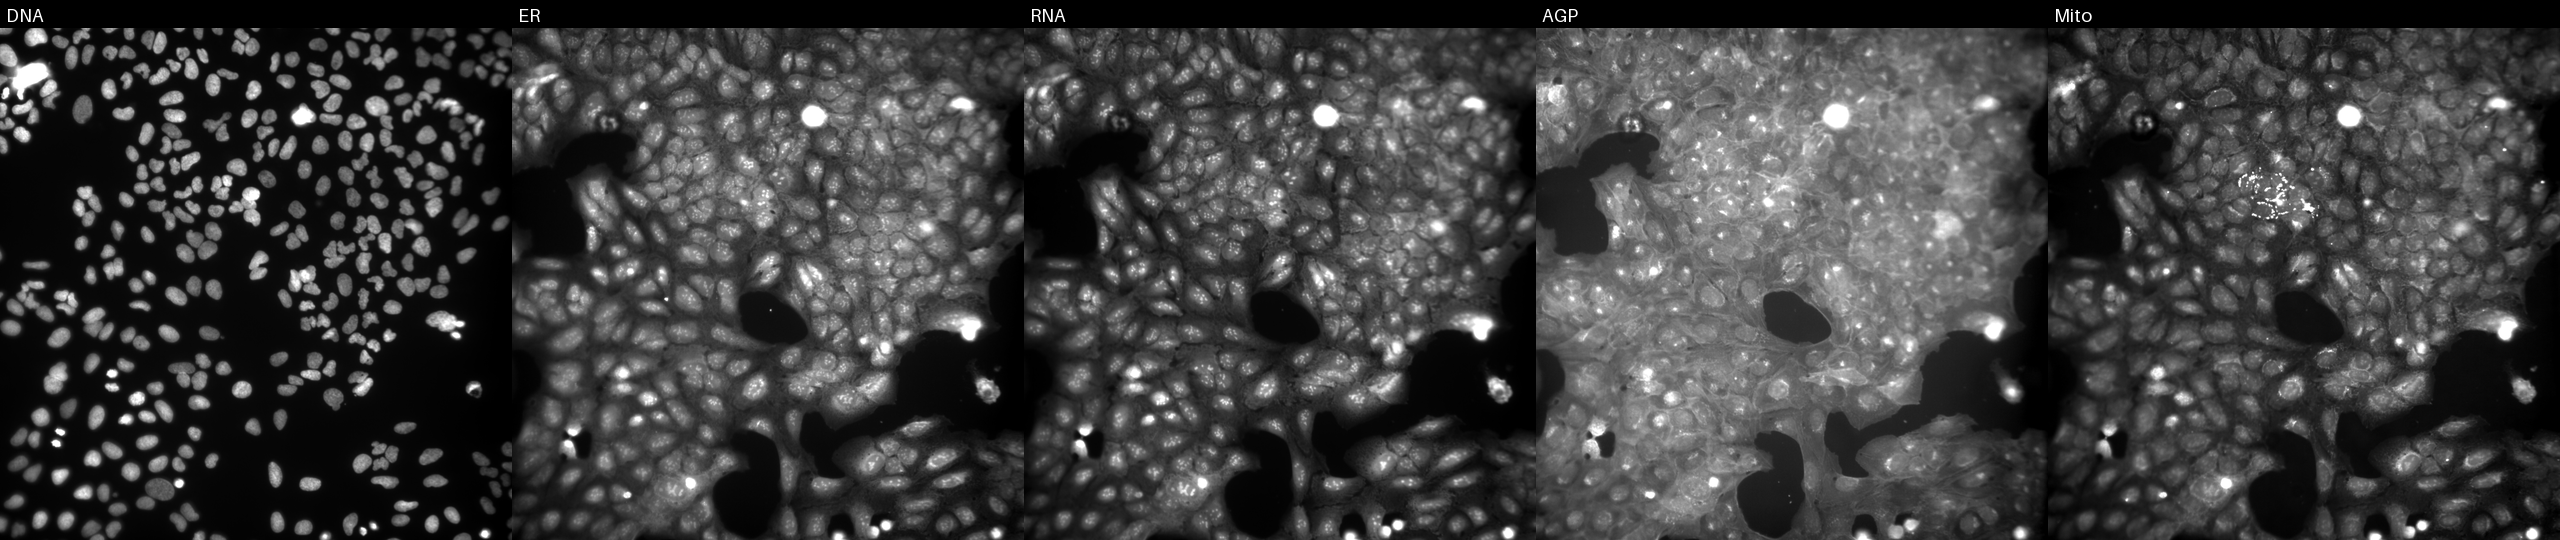
JUMP Cell Painting — COMPOUND plate. U2OS cells treated with a small-molecule compound (InChIKey IWPKLAORHNRWCH-UHFFFAOYSA-N). Channels (left→right): Hoechst 33342, concanavalin A, SYTO 14, phalloidin and WGA, MitoTracker. Source 9, plate GR00003382, well C46.